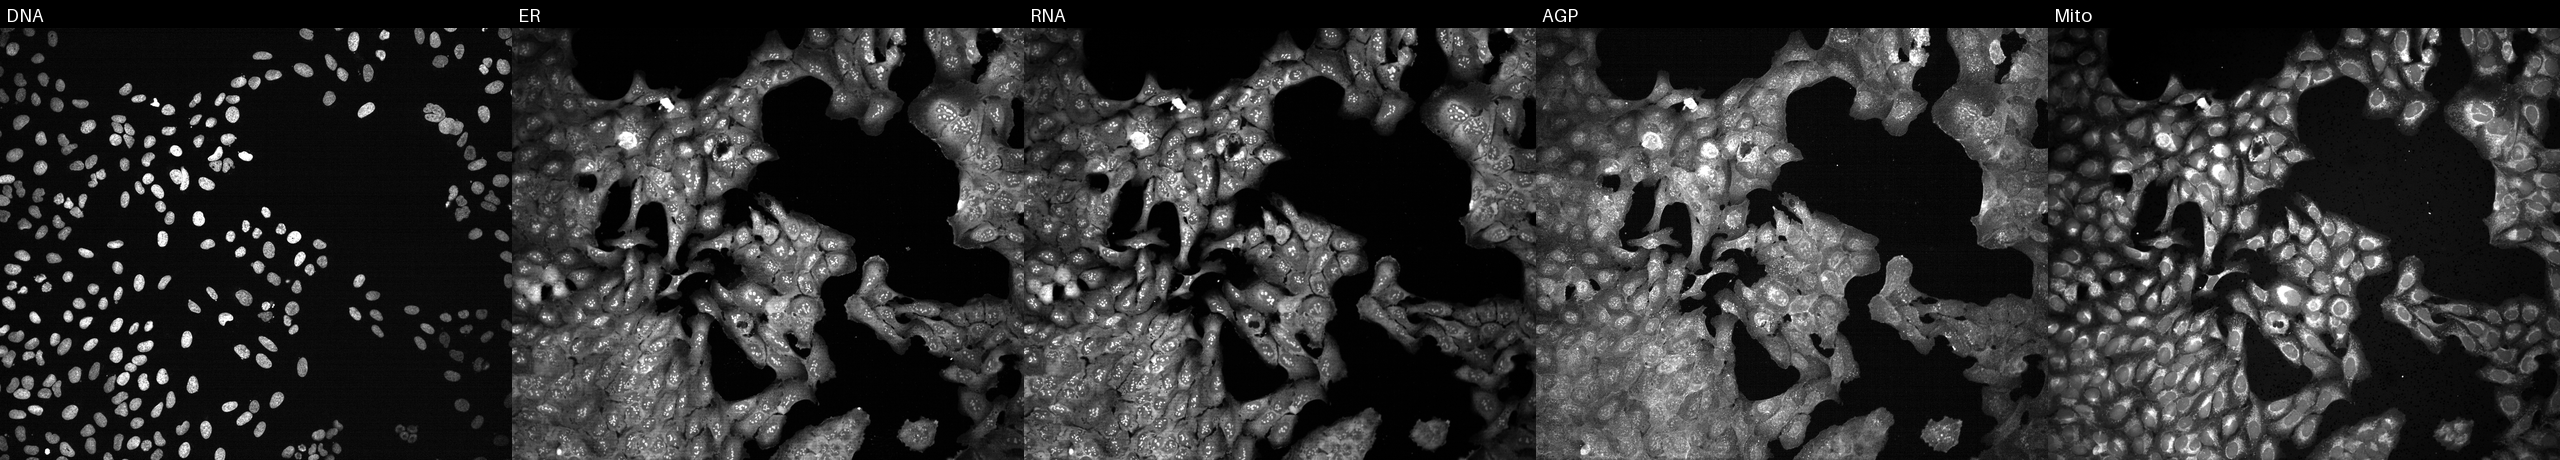
This image strip shows the five Cell Painting channels for a single field of U2OS cells with GPAT3 knocked out by CRISPR (JUMP id JCP2022_802792). Panels show, left to right, DNA (nuclei); ER (endoplasmic reticulum); RNA (nucleoli and cytoplasmic RNA); AGP (actin cytoskeleton, Golgi, and plasma membrane); Mito (mitochondria). Source 13, plate CP-CC9-R5-01, well O21.